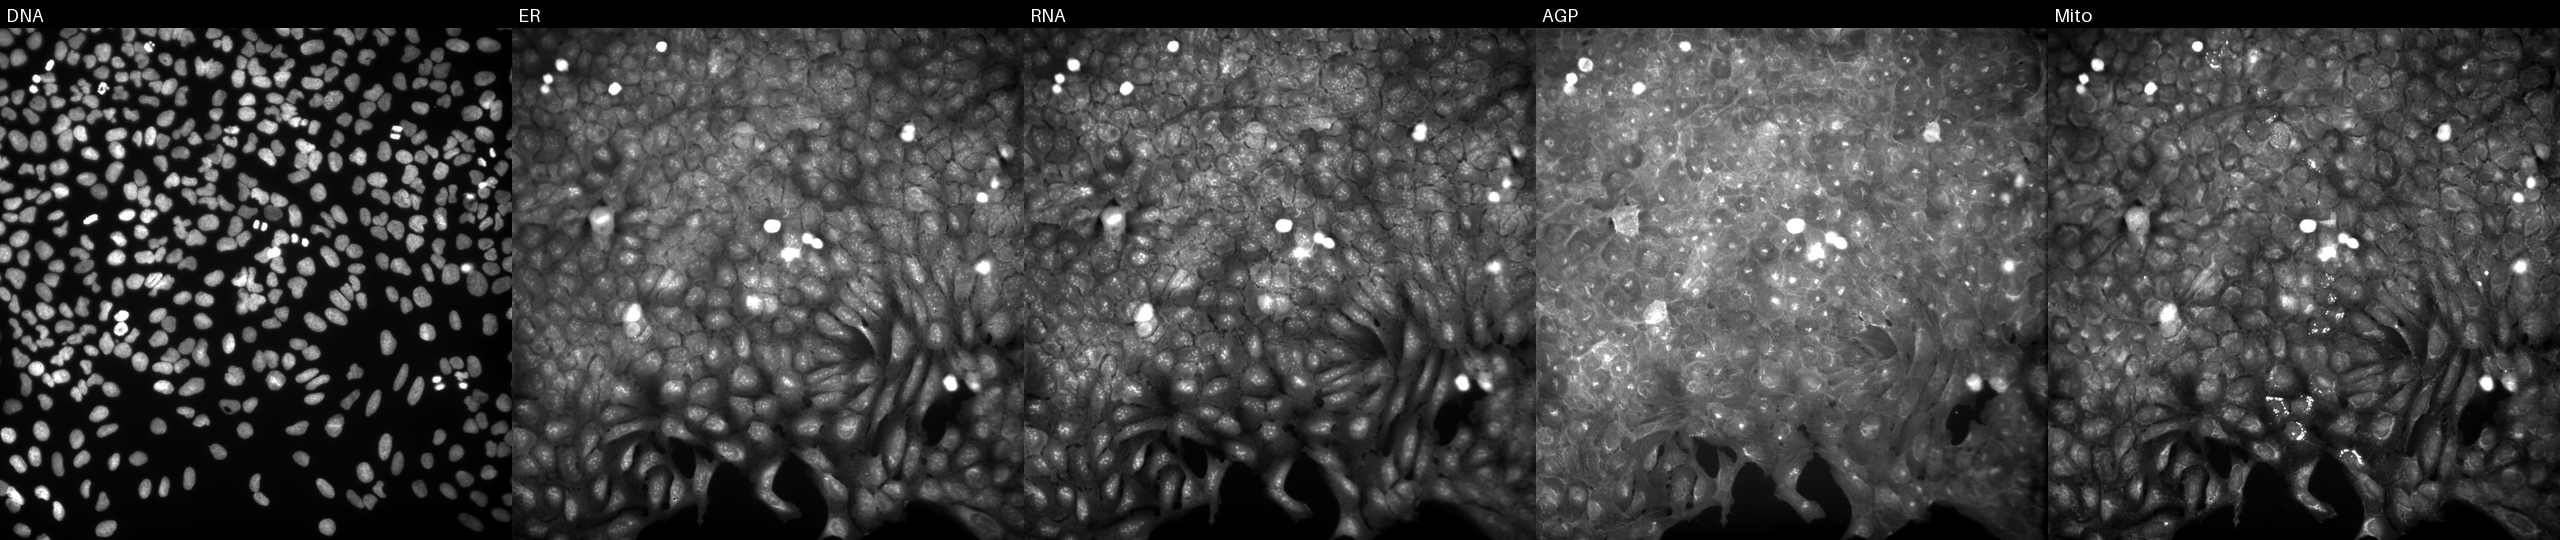
Five-channel Cell Painting image of U2OS cells perturbed with a small-molecule compound (InChIKey NEKZQKXSBLZIRT-UHFFFAOYSA-N). Panels show, left to right, DNA, ER, RNA, AGP, and Mito.